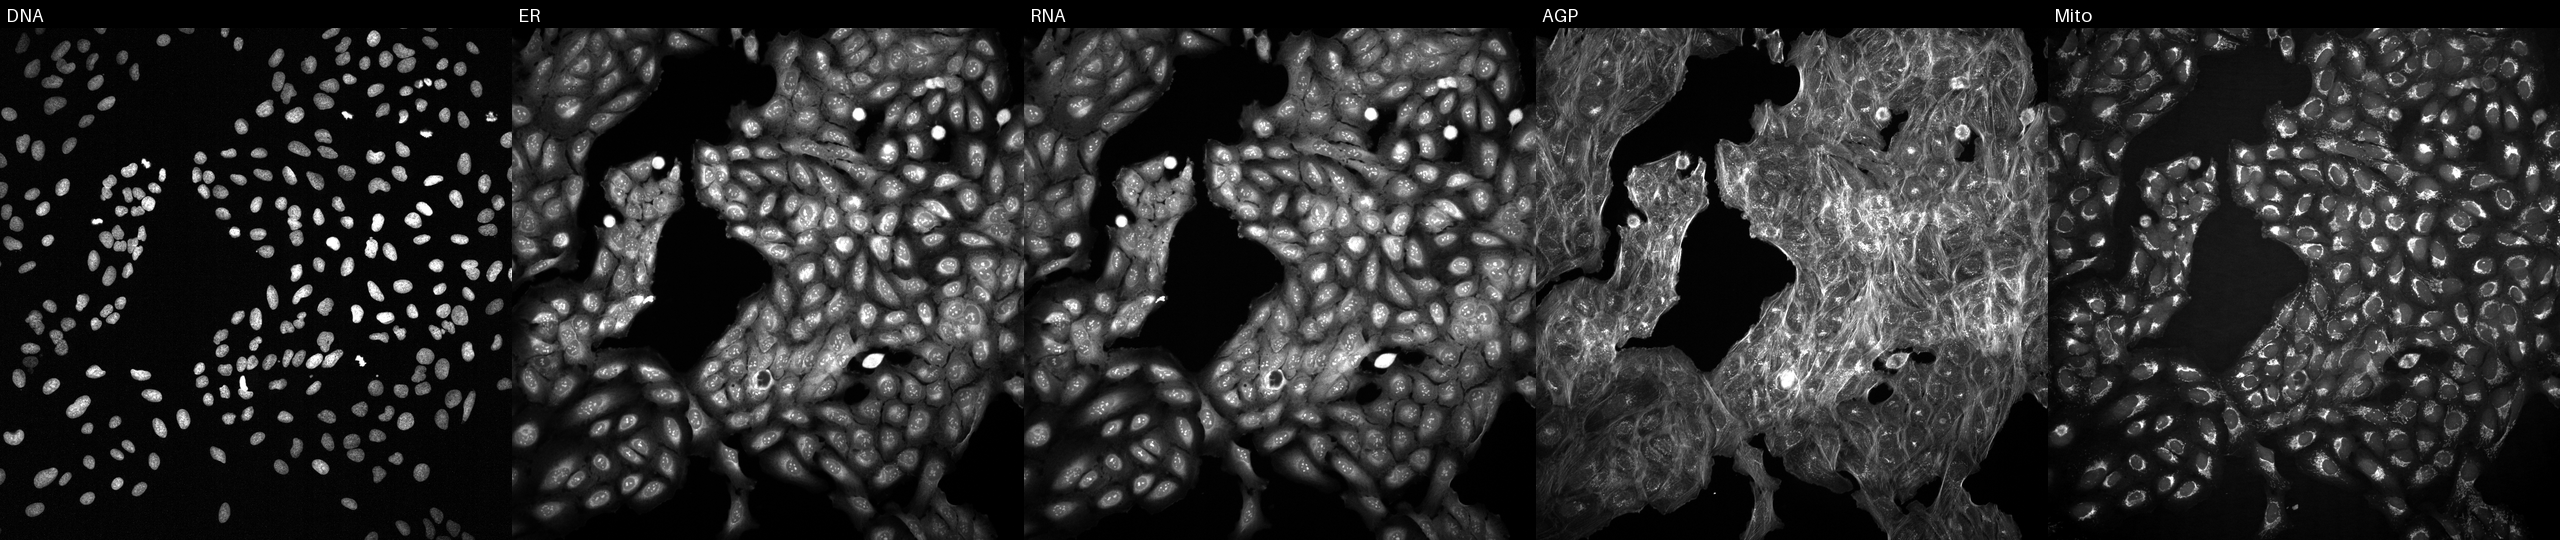
Five-channel Cell Painting image of U2OS cells exposed to DMSO alone as a negative control. From left to right: DNA (nuclei); ER (endoplasmic reticulum); RNA (nucleoli and cytoplasmic RNA); AGP (actin cytoskeleton, Golgi, and plasma membrane); Mito (mitochondria).